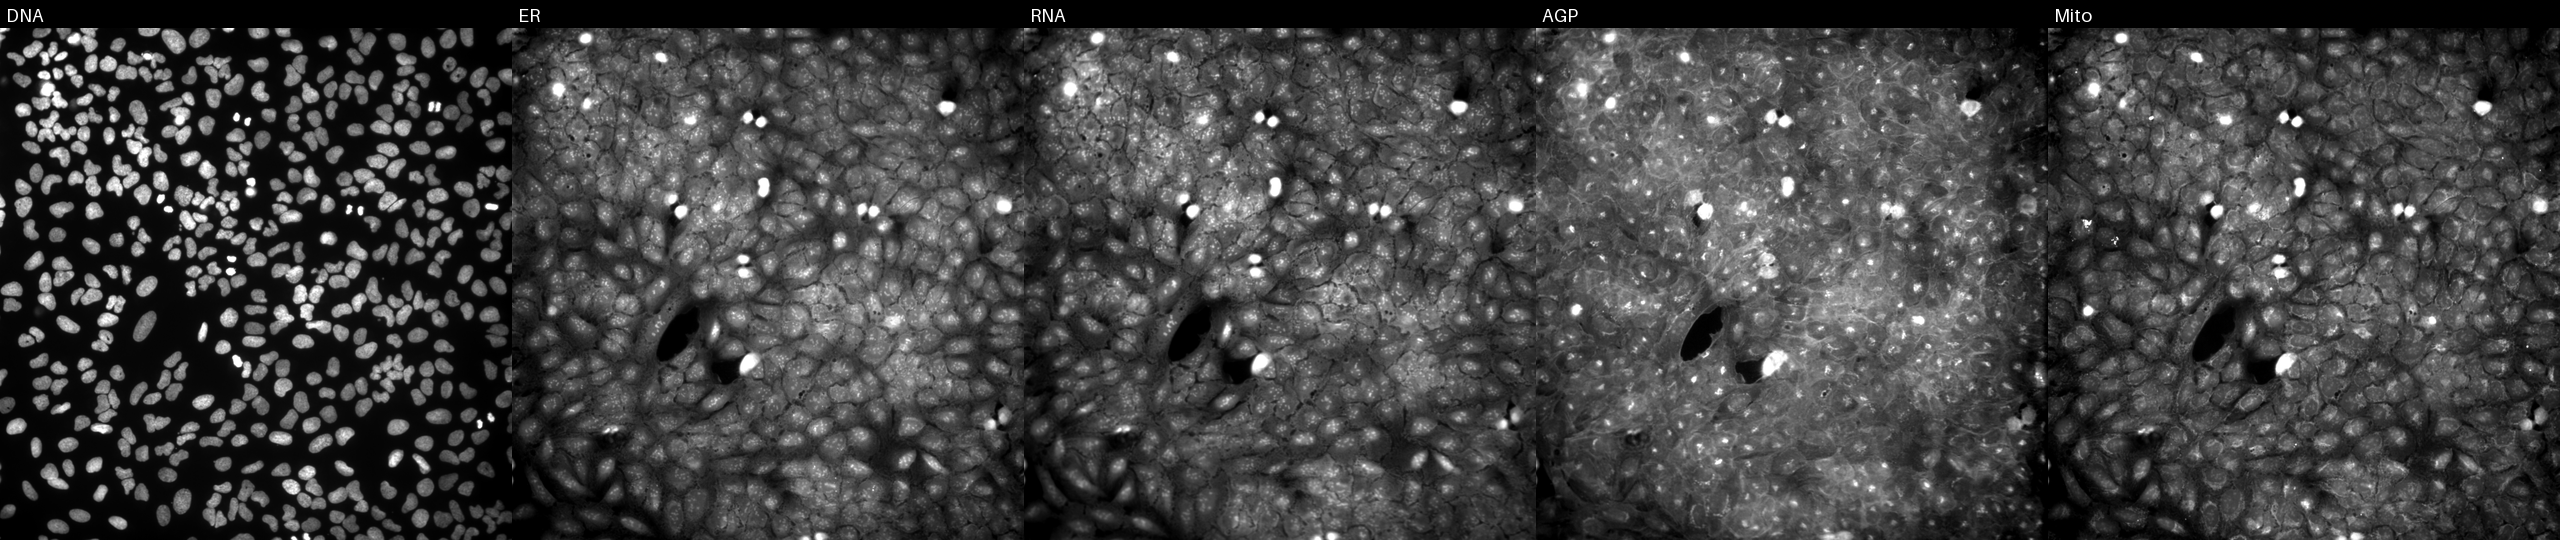
High-content fluorescence microscopy (Cell Painting). Cell line: U2OS. Perturbation: exposed to a small-molecule compound (InChIKey SMBWZEPSDOFNPE-UHFFFAOYSA-N) (JUMP id JCP2022_084120). Panels show, left to right, DNA, ER, RNA, AGP, and Mito. Source 9, plate GR00003381, well Q21.